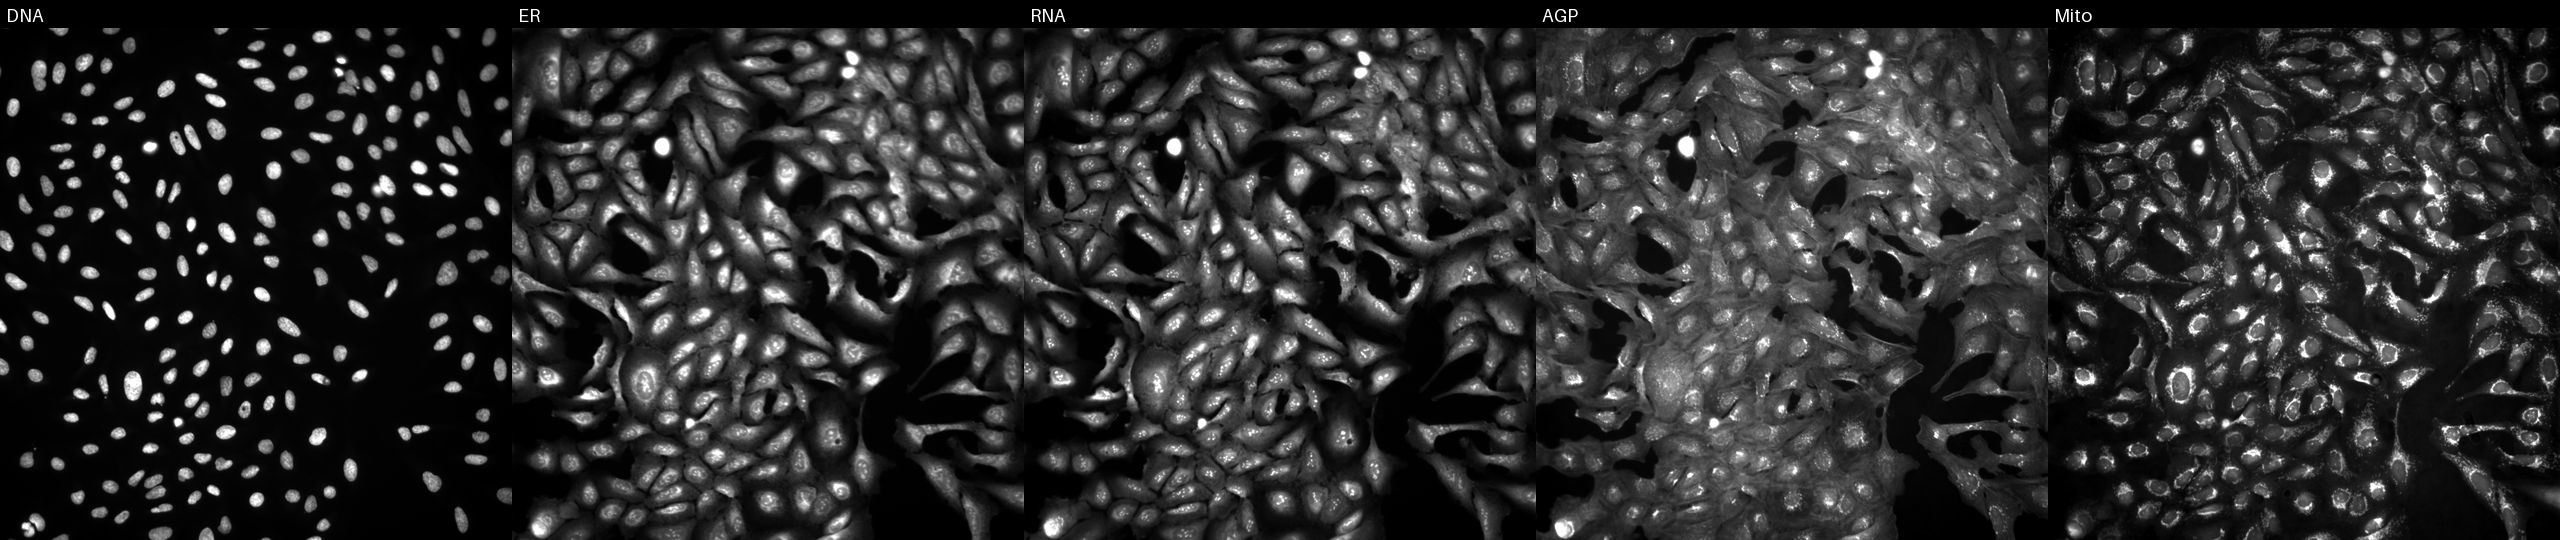
Five-channel Cell Painting image of U2OS cells untreated (empty-well control). Channels (left→right): DNA (nuclei); ER (endoplasmic reticulum); RNA (nucleoli and cytoplasmic RNA); AGP (actin cytoskeleton, Golgi, and plasma membrane); Mito (mitochondria).